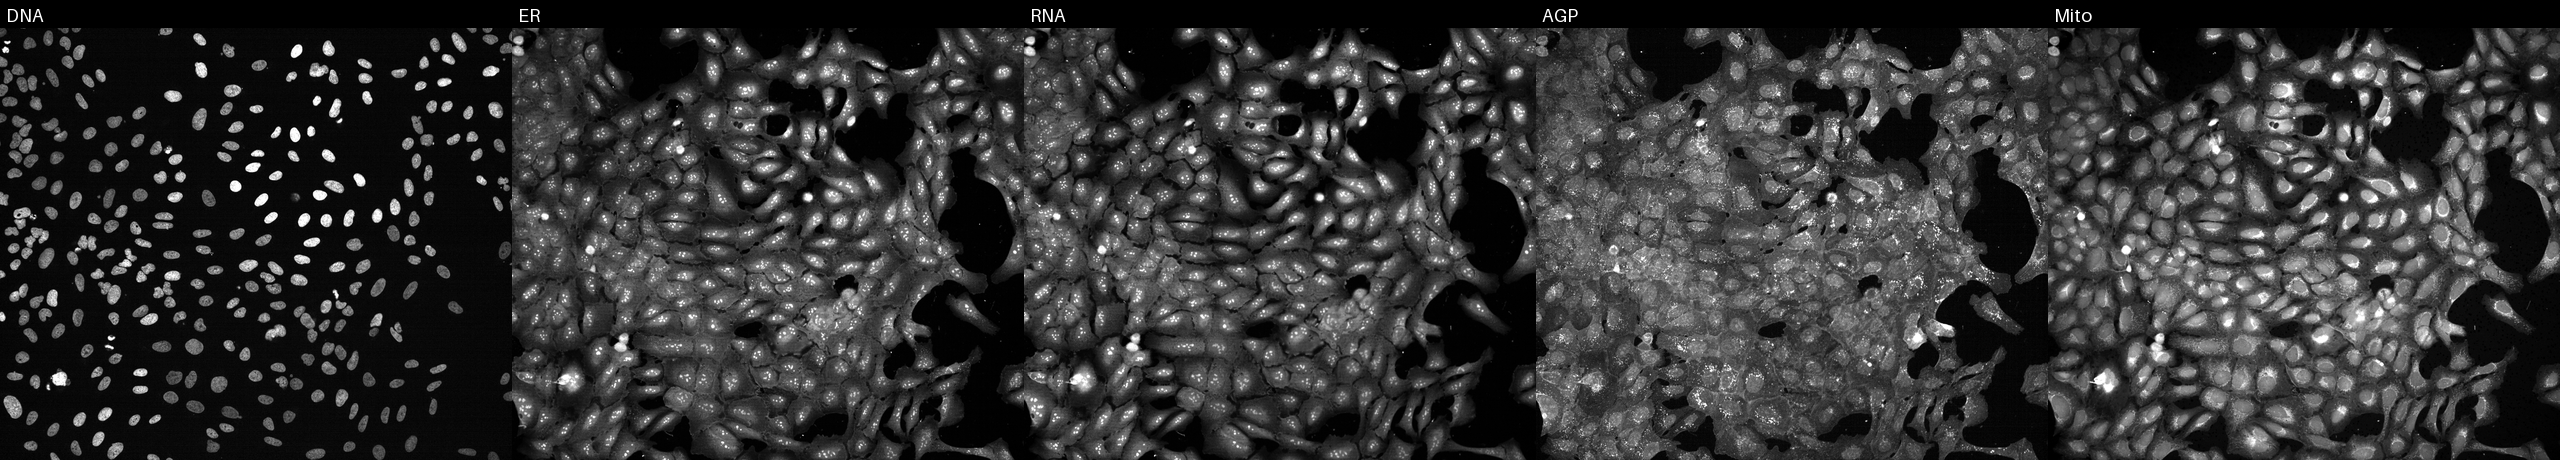
JUMP Cell Painting — CRISPR plate. U2OS cells CRISPR-edited to disrupt DDX47 (JUMP id JCP2022_801743). From left to right: Hoechst 33342, concanavalin A, SYTO 14, phalloidin and WGA, MitoTracker.